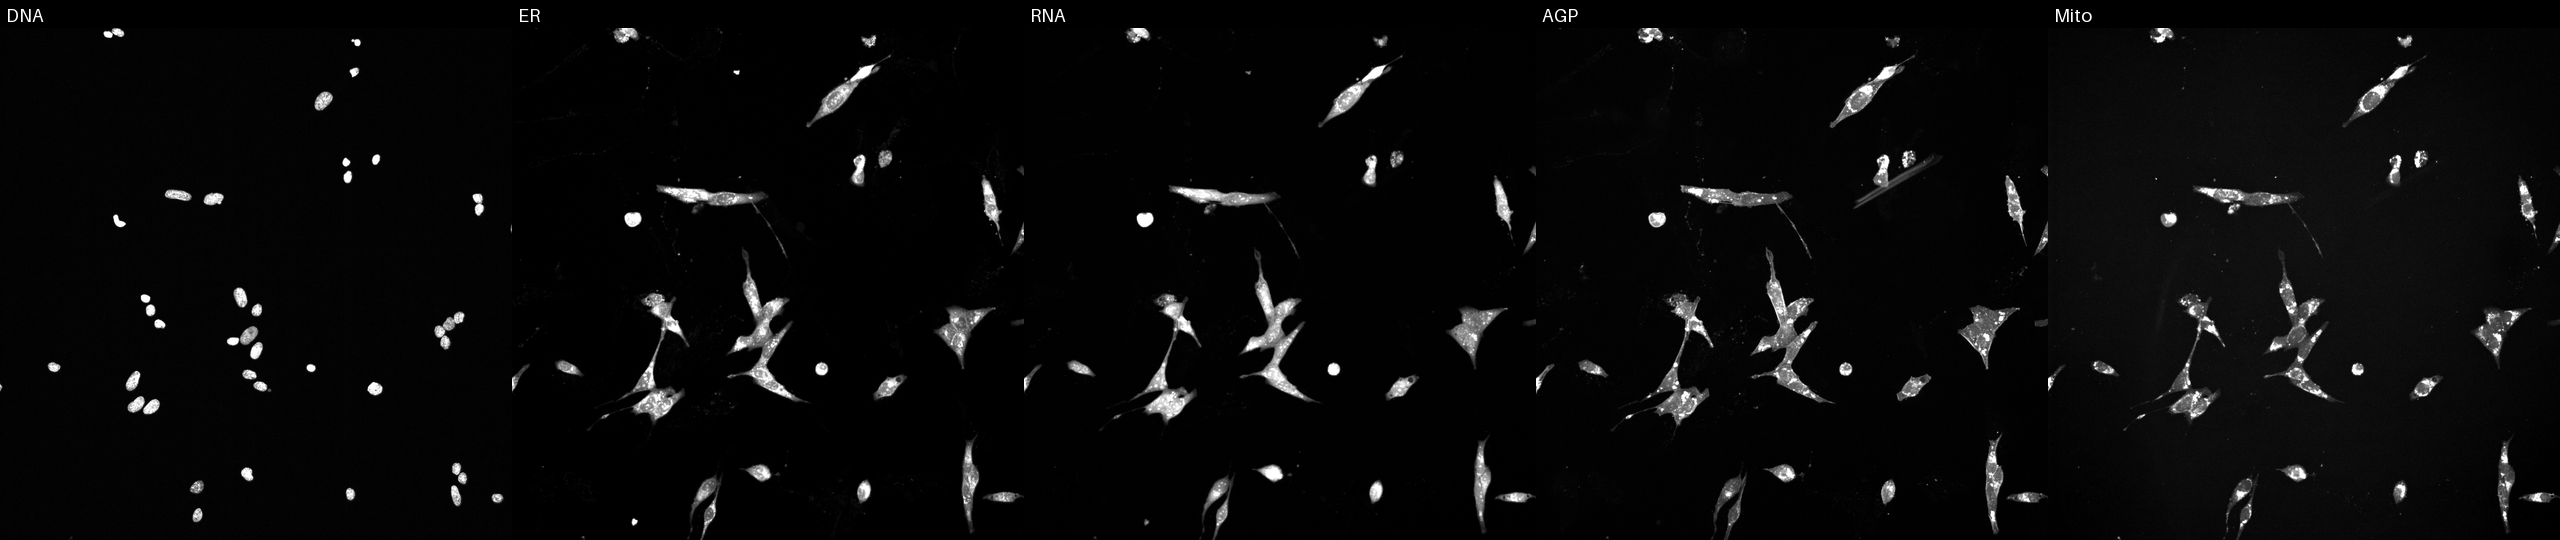
The five panels, left to right, show Hoechst 33342, concanavalin A, SYTO 14, phalloidin and WGA, MitoTracker. U2OS osteosarcoma cells perturbed with a small-molecule compound (JUMP id JCP2022_017377). Cell Painting assay, JUMP-CP dataset.